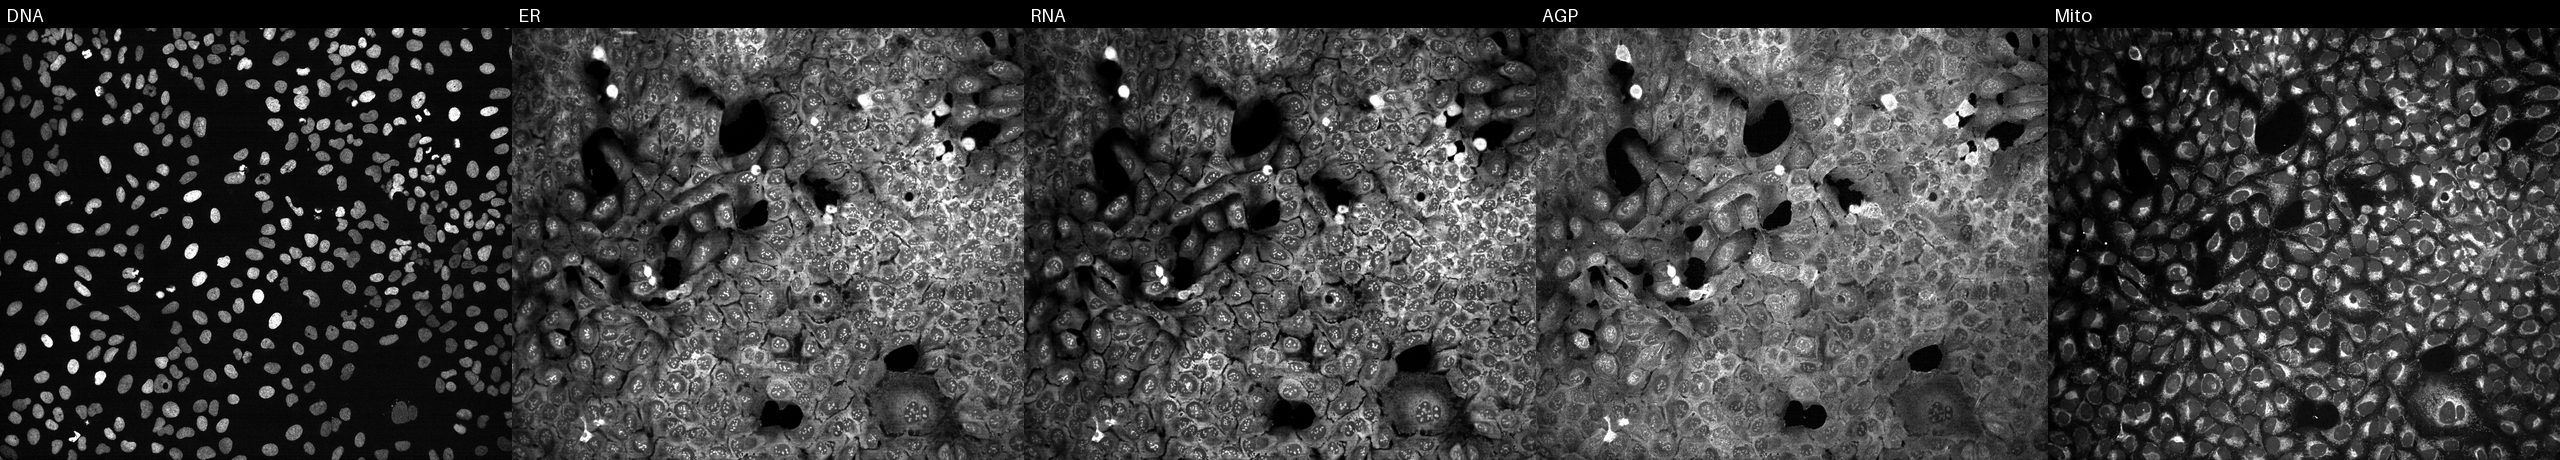
Five-channel Cell Painting image of U2OS cells CRISPR-edited to disrupt ATP1B4. The five panels, left to right, show DNA, ER, RNA, AGP, and Mito. Source 13, plate CP-CC9-R3-01, well N17.